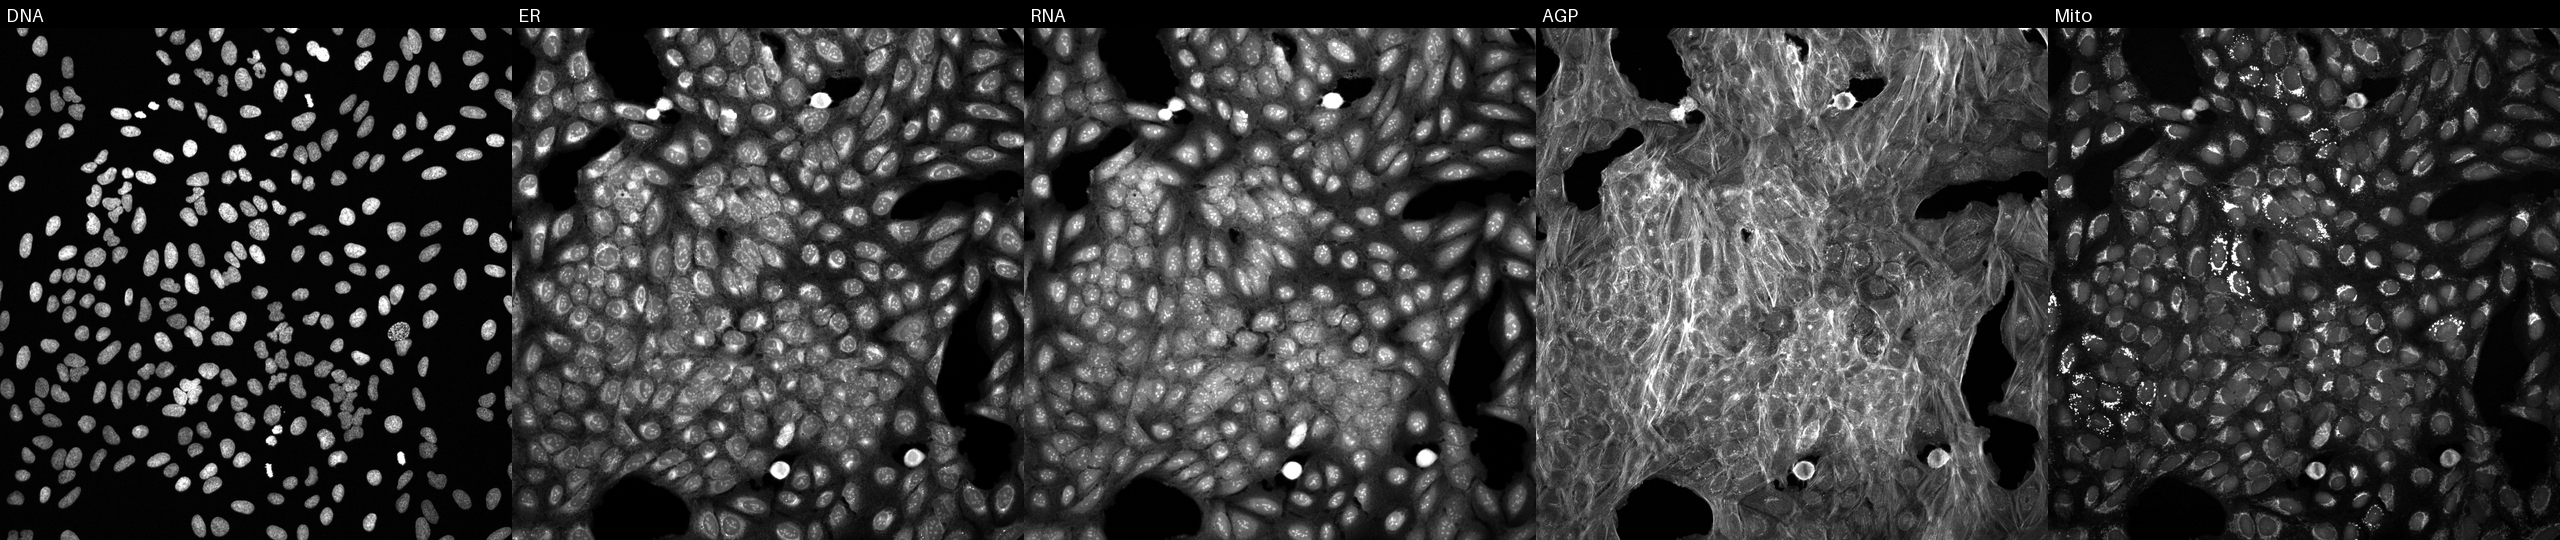
Five-channel Cell Painting image of U2OS cells treated with a small-molecule compound (InChIKey NXNKJLOEGWSJGI-UHFFFAOYSA-N). From left to right: DNA (nuclei); ER (endoplasmic reticulum); RNA (nucleoli and cytoplasmic RNA); AGP (actin cytoskeleton, Golgi, and plasma membrane); Mito (mitochondria).